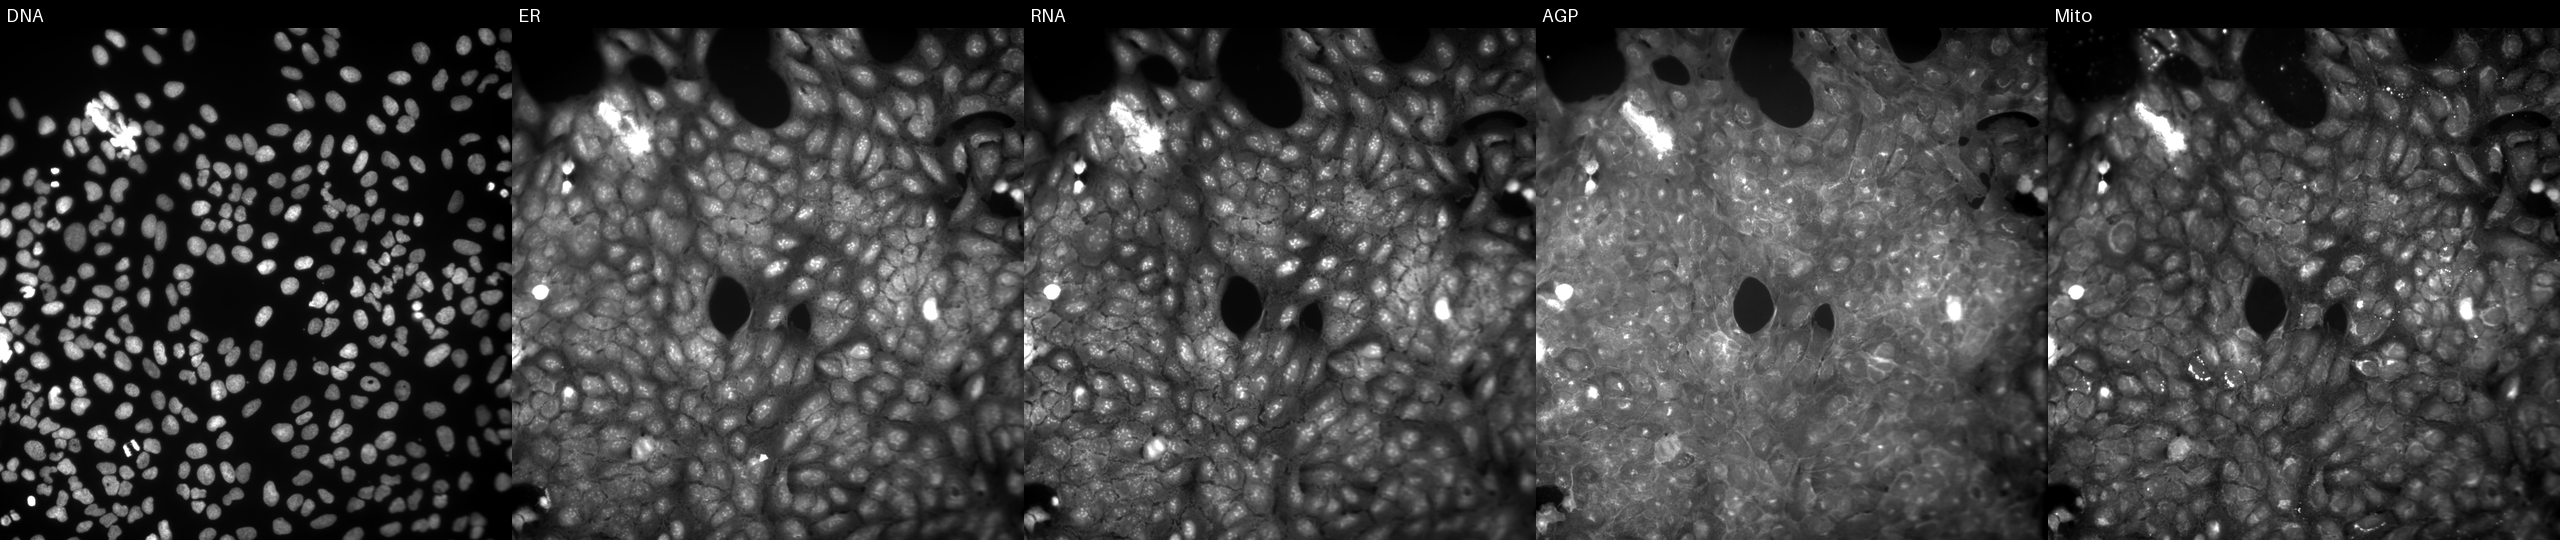
This image strip shows the five Cell Painting channels for a single field of U2OS cells perturbed with a small-molecule compound. The five panels, left to right, show DNA (nuclei); ER (endoplasmic reticulum); RNA (nucleoli and cytoplasmic RNA); AGP (actin cytoskeleton, Golgi, and plasma membrane); Mito (mitochondria).